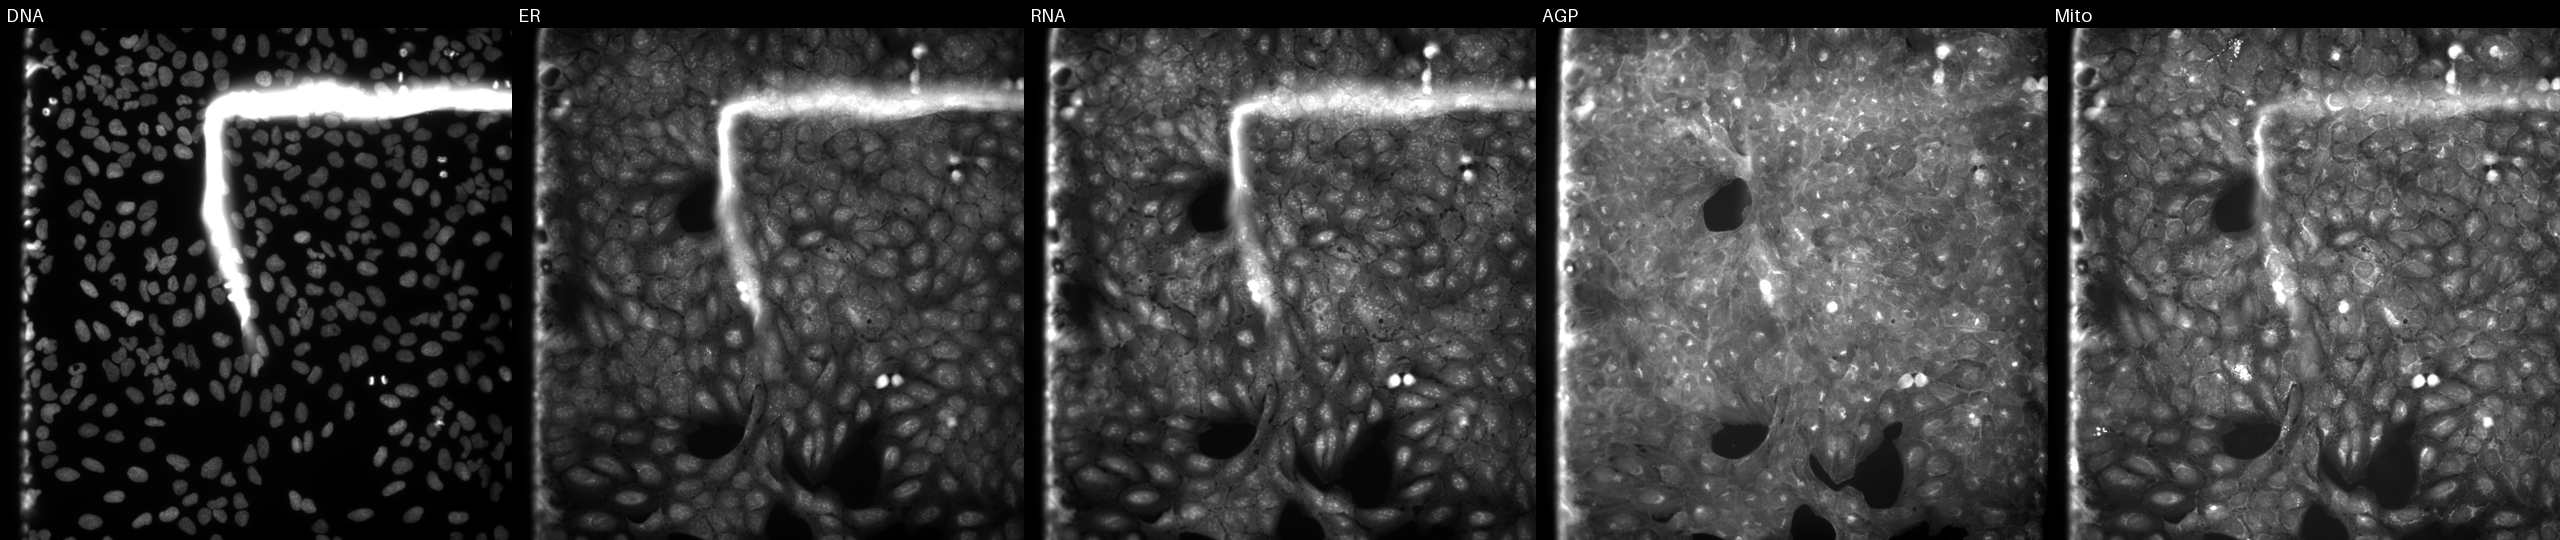
Panels show, left to right, Hoechst 33342, concanavalin A, SYTO 14, phalloidin and WGA, MitoTracker. U2OS osteosarcoma cells treated with a small-molecule compound (InChIKey PLZBWTXYTSGCKV-UHFFFAOYSA-N) [SMILES: O=C(O)C(CCCCN1C(=O)c2ccccc2C1=O)N1C(=O)c2ccccc2C1=O]. Cell Painting assay, JUMP-CP dataset. Source 9, plate GR00003382, well K07.